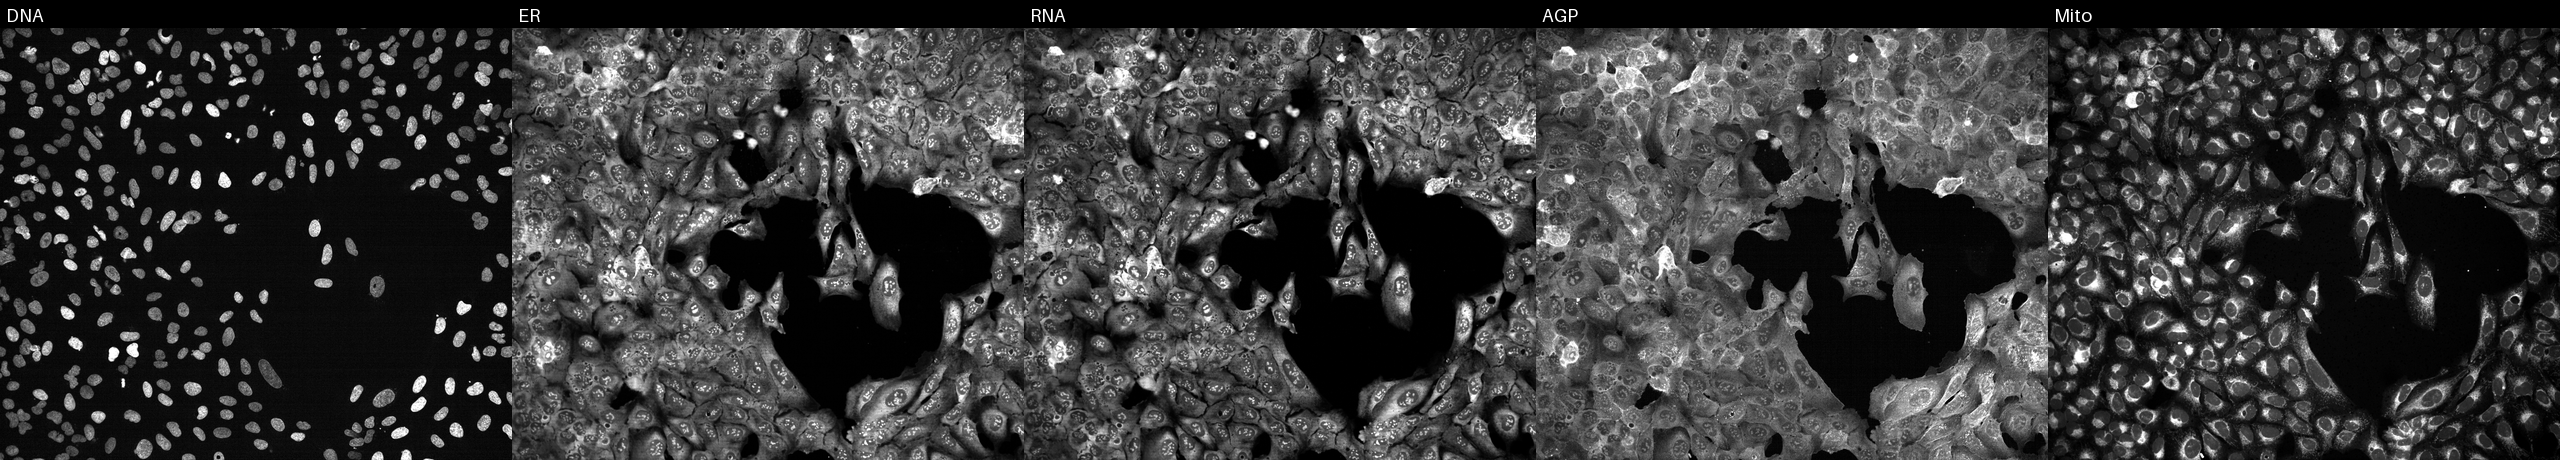
From left to right: DNA (nuclei); ER (endoplasmic reticulum); RNA (nucleoli and cytoplasmic RNA); AGP (actin cytoskeleton, Golgi, and plasma membrane); Mito (mitochondria). U2OS osteosarcoma cells CRISPR-edited to disrupt PLA2G4C (JUMP id JCP2022_805226). Cell Painting assay, JUMP-CP dataset.